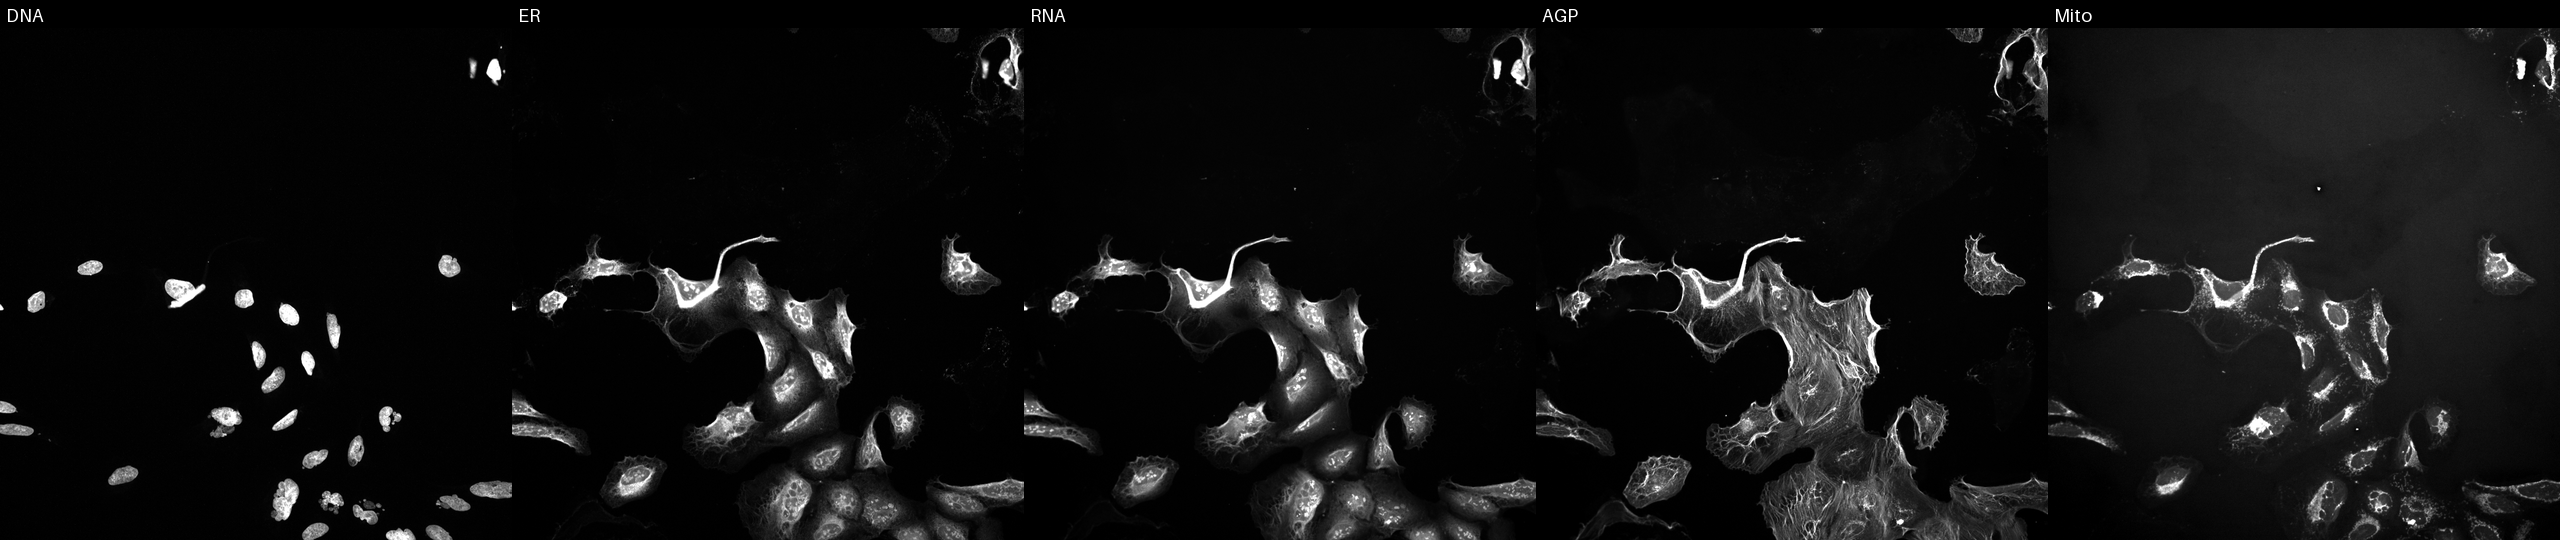
From left to right: DNA (nuclei); ER (endoplasmic reticulum); RNA (nucleoli and cytoplasmic RNA); AGP (actin cytoskeleton, Golgi, and plasma membrane); Mito (mitochondria). U2OS osteosarcoma cells exposed to a small-molecule compound (InChIKey KRBSMMVJJVHVCB-UHFFFAOYSA-N) [SMILES: COC(C(=O)n1cc2[nH][nH]c(=NC(O)c3ccc(N4CCN(C)CC4)cc3)c2c1)c1ccccc1] (JUMP id JCP2022_046462). Cell Painting assay, JUMP-CP dataset. Source 10, plate Dest210726-160150, well J07.